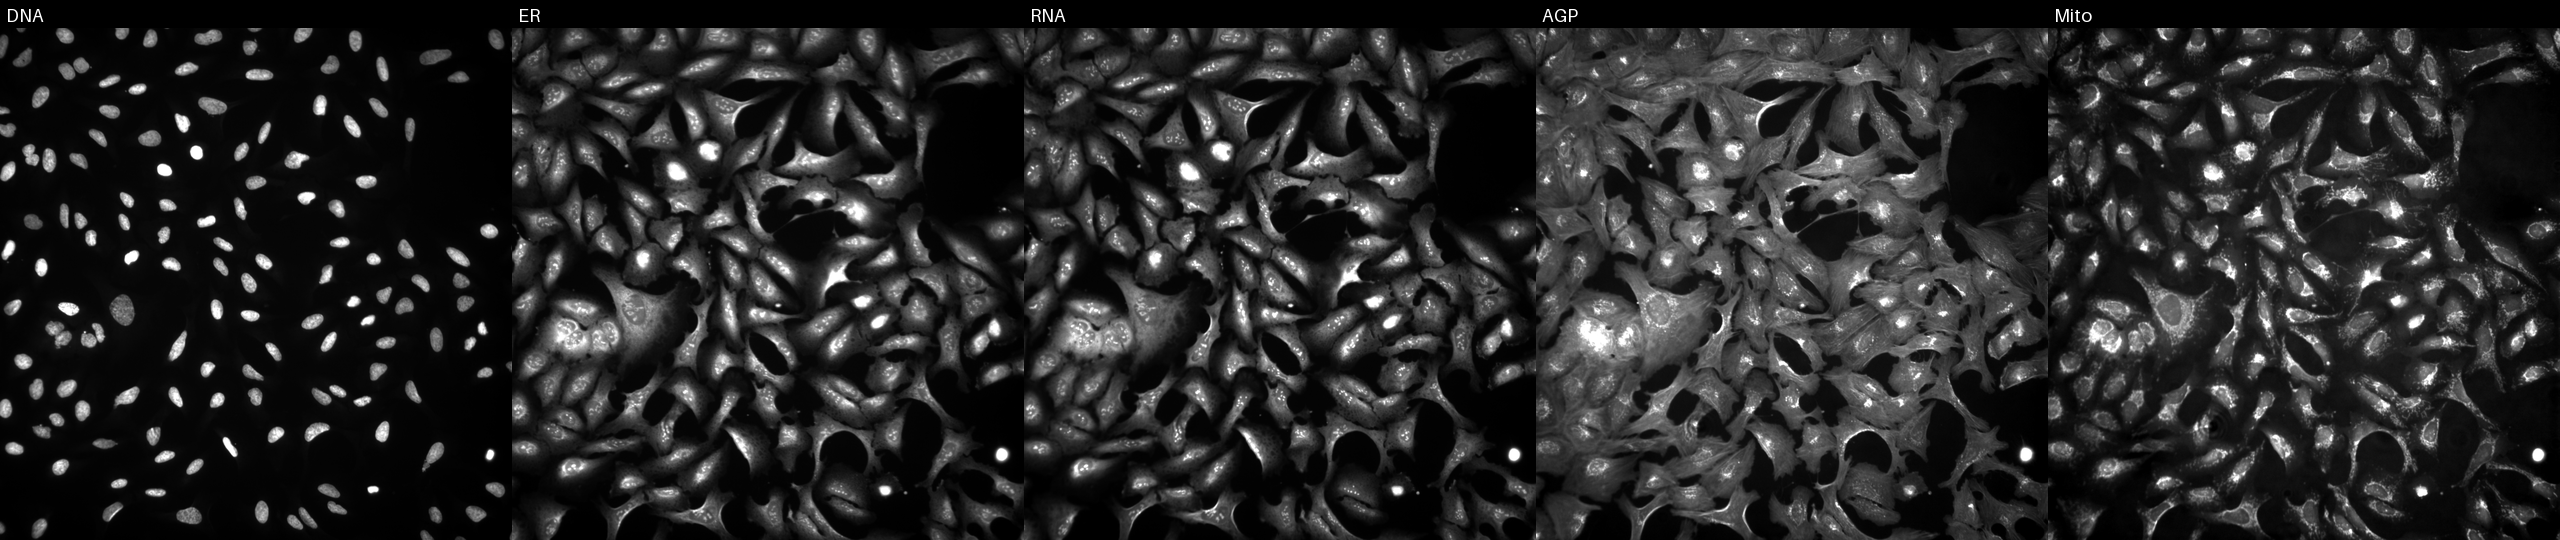
JUMP Cell Painting — ORF plate. U2OS cells with METTL8 overexpressed (ORF). Panels show, left to right, DNA, ER, RNA, AGP, and Mito.